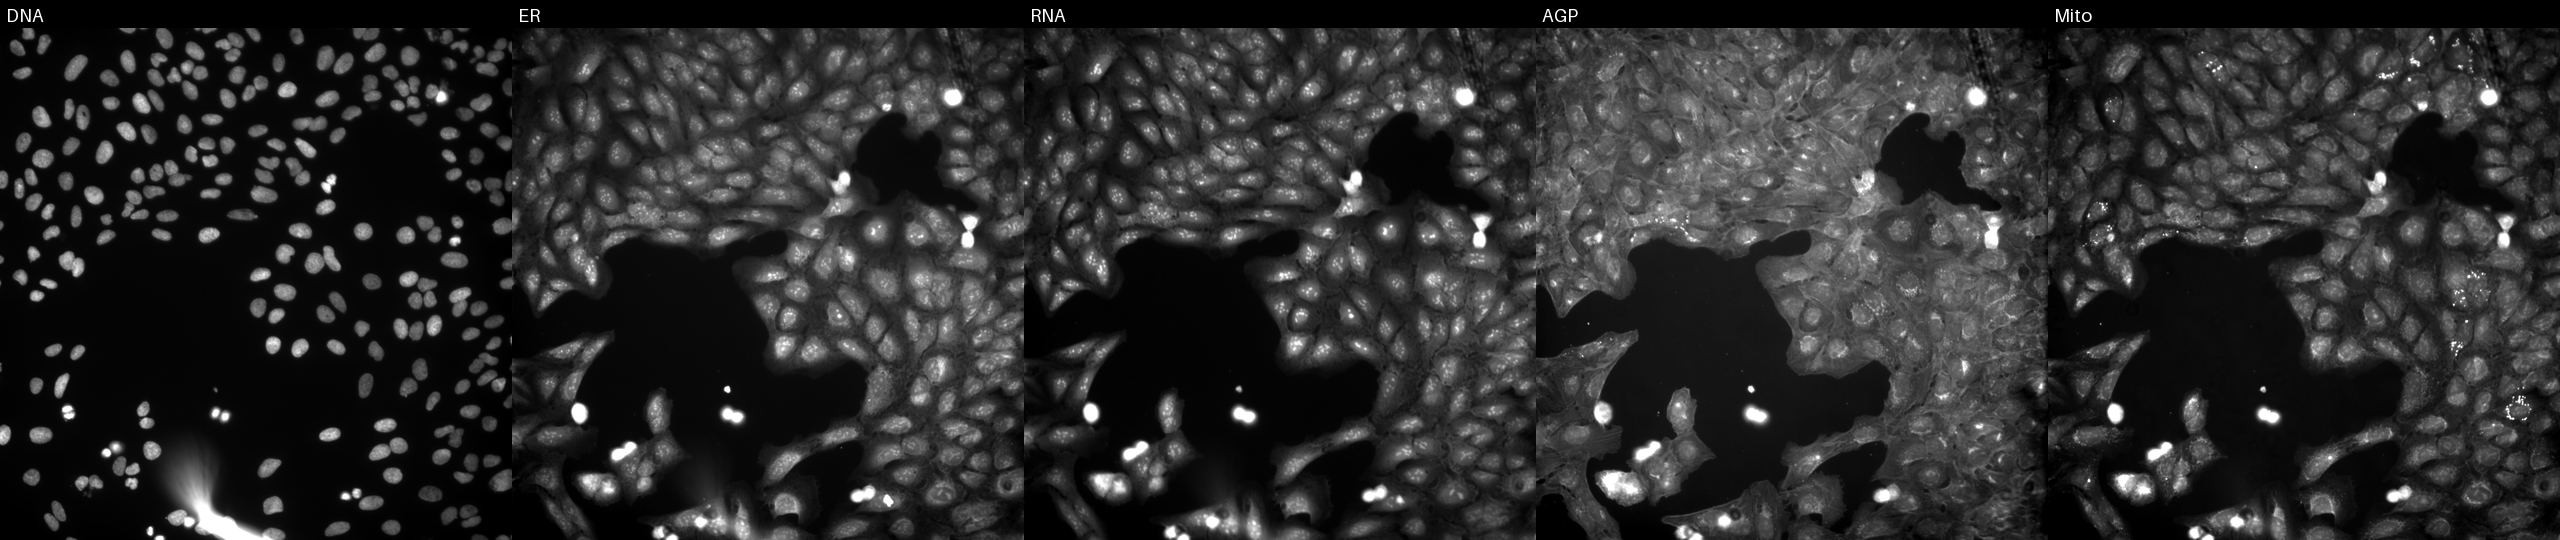
Five-channel Cell Painting image of U2OS cells perturbed with a small-molecule compound (InChIKey KOLPZKQPBGVSAU-UHFFFAOYSA-N). The five panels, left to right, show DNA (nuclei); ER (endoplasmic reticulum); RNA (nucleoli and cytoplasmic RNA); AGP (actin cytoskeleton, Golgi, and plasma membrane); Mito (mitochondria).